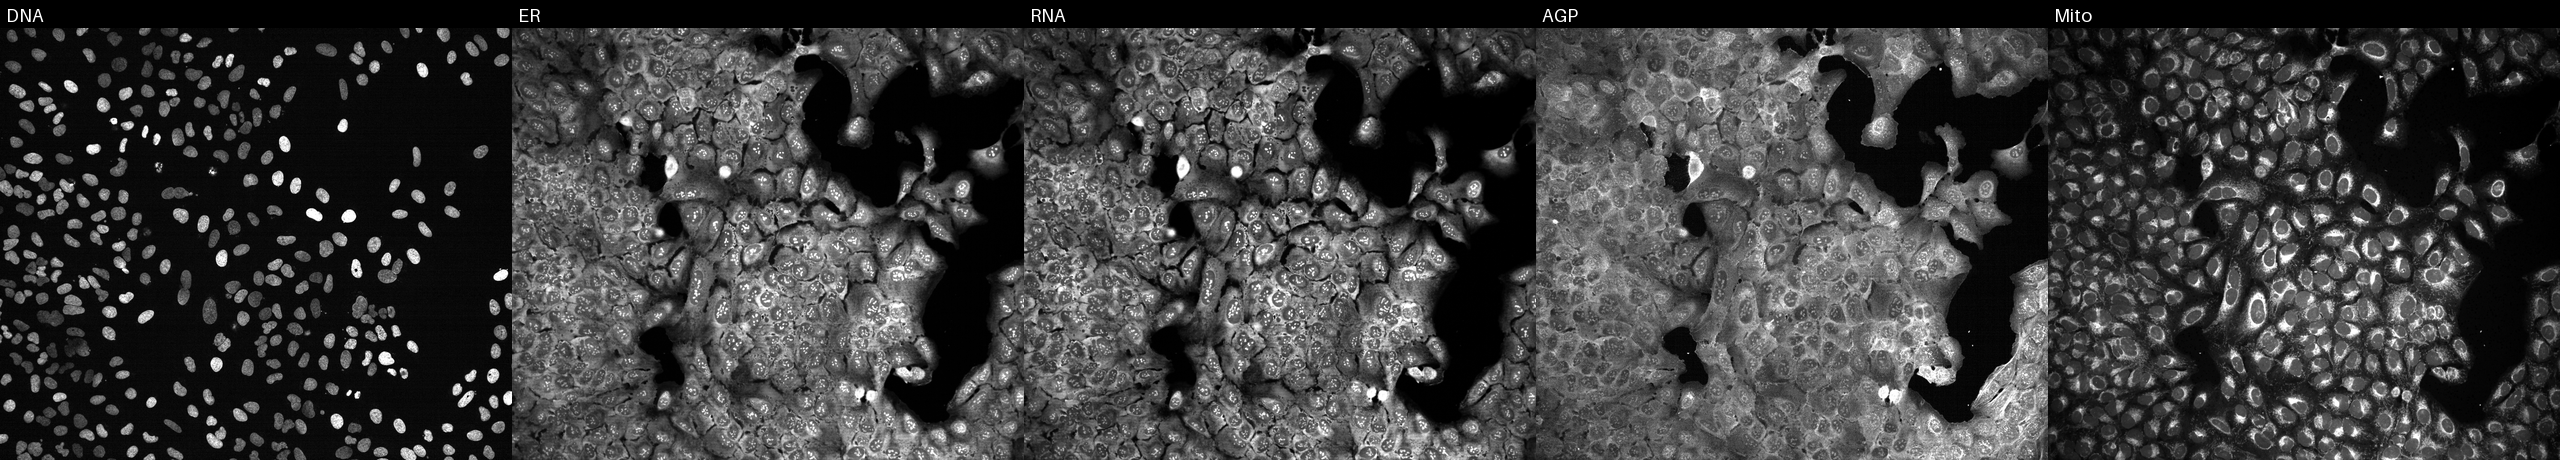
U2OS cells, Cell Painting assay, following CRISPR knockout of PLOD2 (JUMP id JCP2022_805270). Channels (left→right): Hoechst 33342, concanavalin A, SYTO 14, phalloidin and WGA, MitoTracker. Each panel is percentile-stretched 16-bit fluorescence. Source 13, plate CP-CC9-R3-02, well F07.